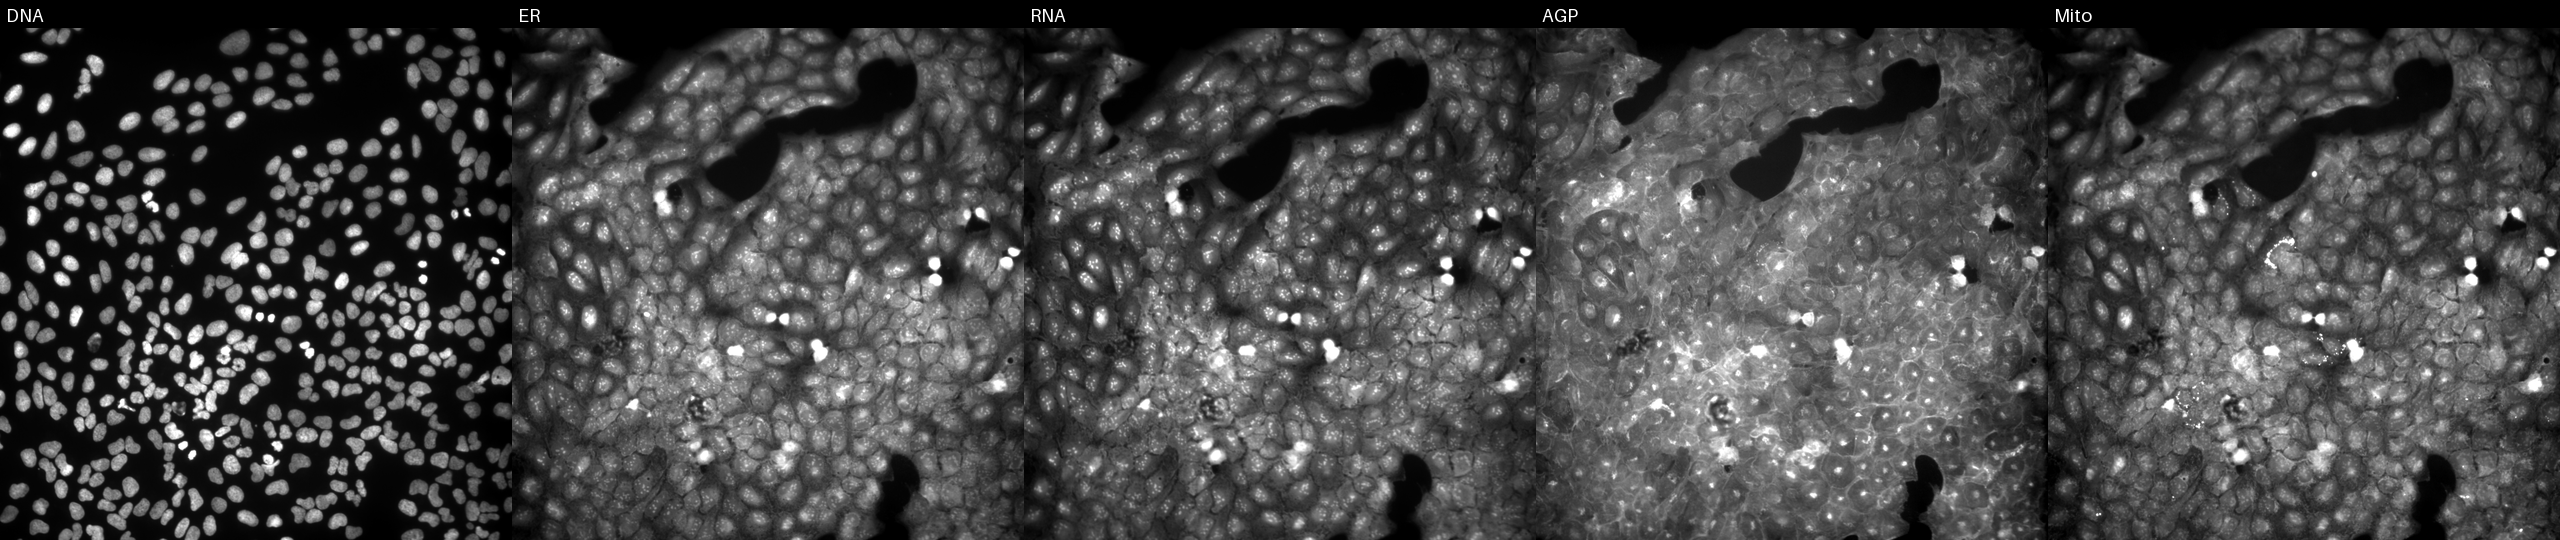
High-content fluorescence microscopy (Cell Painting). Cell line: U2OS. Perturbation: treated with a small-molecule compound (InChIKey QWZWIBSKPSYXBG-UHFFFAOYSA-N). Panels show, left to right, Hoechst 33342, concanavalin A, SYTO 14, phalloidin and WGA, MitoTracker.